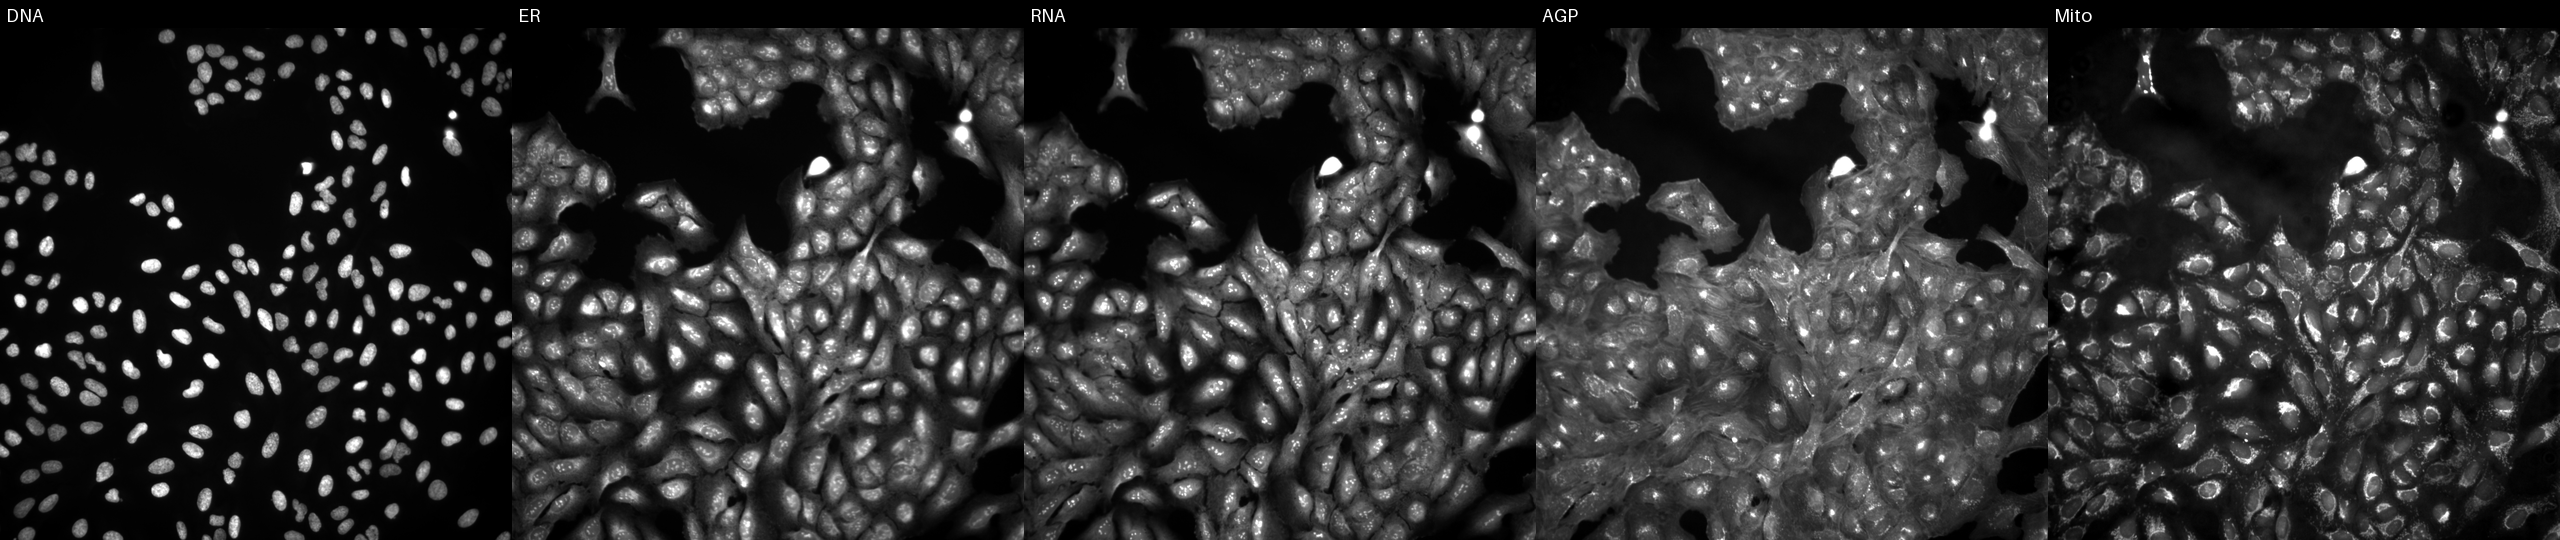
JUMP Cell Painting — ORF plate. U2OS cells in an empty control well (no perturbation) (JUMP id JCP2022_999999). From left to right: DNA, ER, RNA, AGP, and Mito.